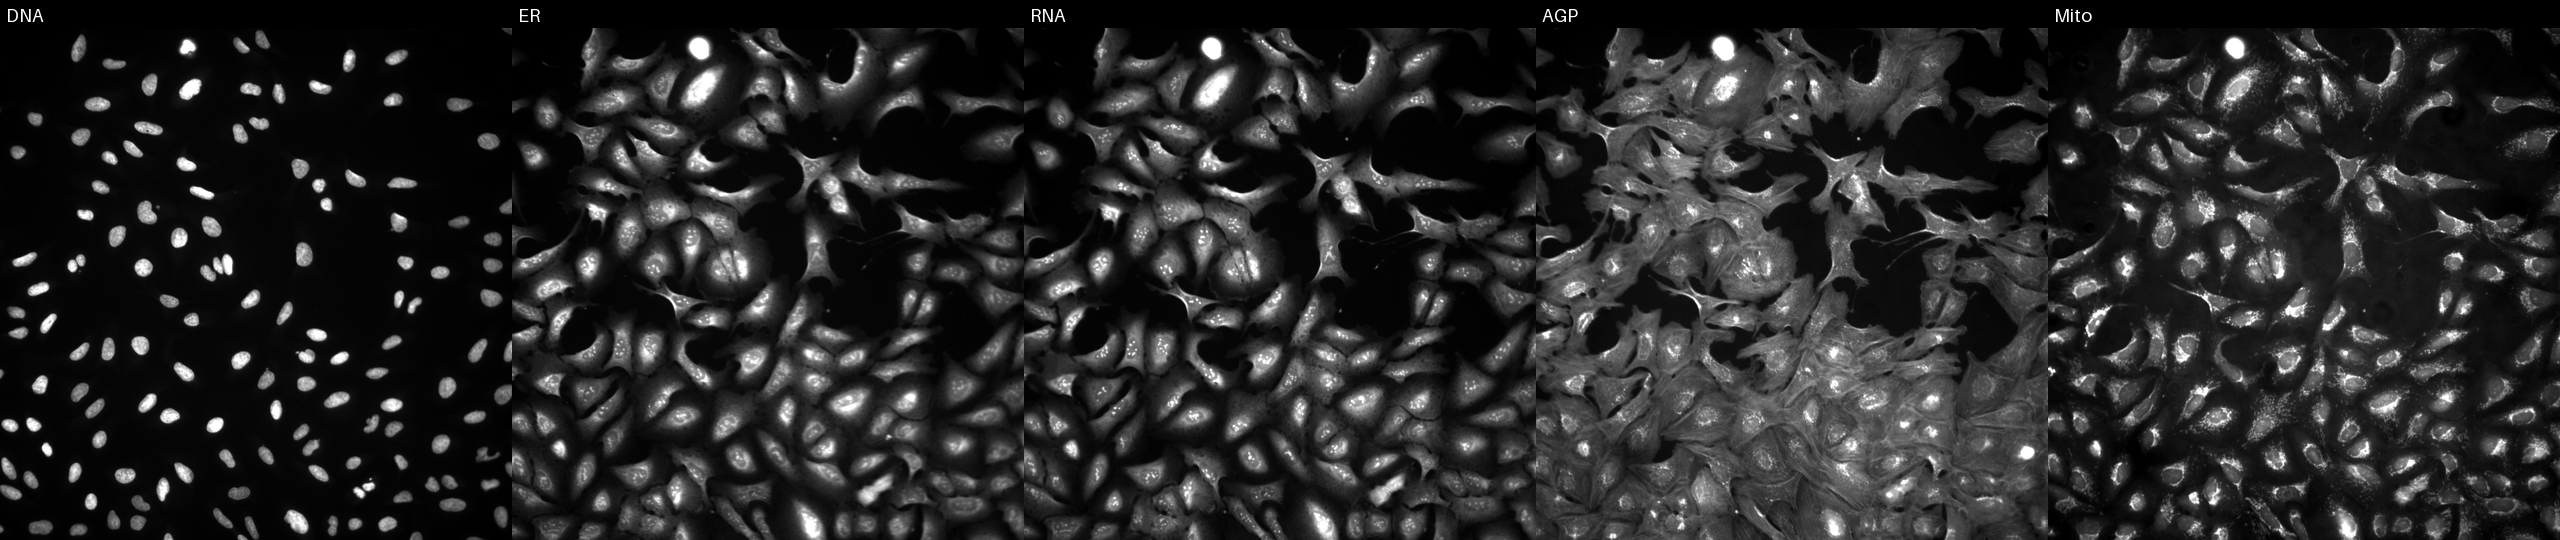
JUMP Cell Painting — ORF plate. U2OS cells untreated (empty-well control) (JUMP id JCP2022_999999). Panels show, left to right, Hoechst 33342, concanavalin A, SYTO 14, phalloidin and WGA, MitoTracker. Source 4, plate BR00124784, well O22.